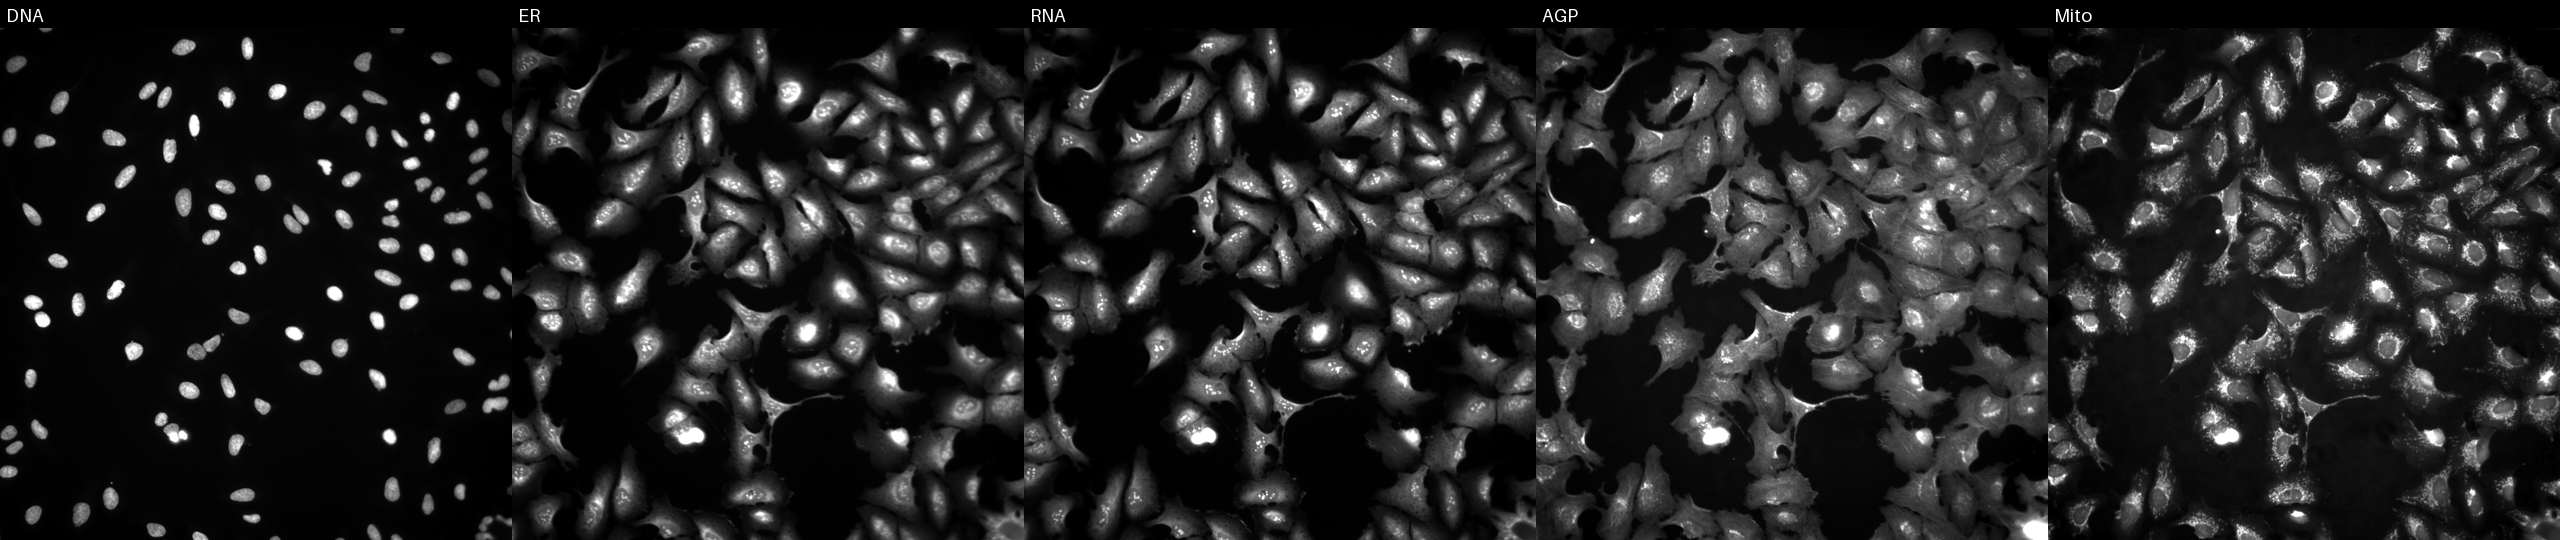
Five-channel Cell Painting image of U2OS cells overexpressing UTP23 via ORF transduction. The five panels, left to right, show DNA (nuclei); ER (endoplasmic reticulum); RNA (nucleoli and cytoplasmic RNA); AGP (actin cytoskeleton, Golgi, and plasma membrane); Mito (mitochondria).